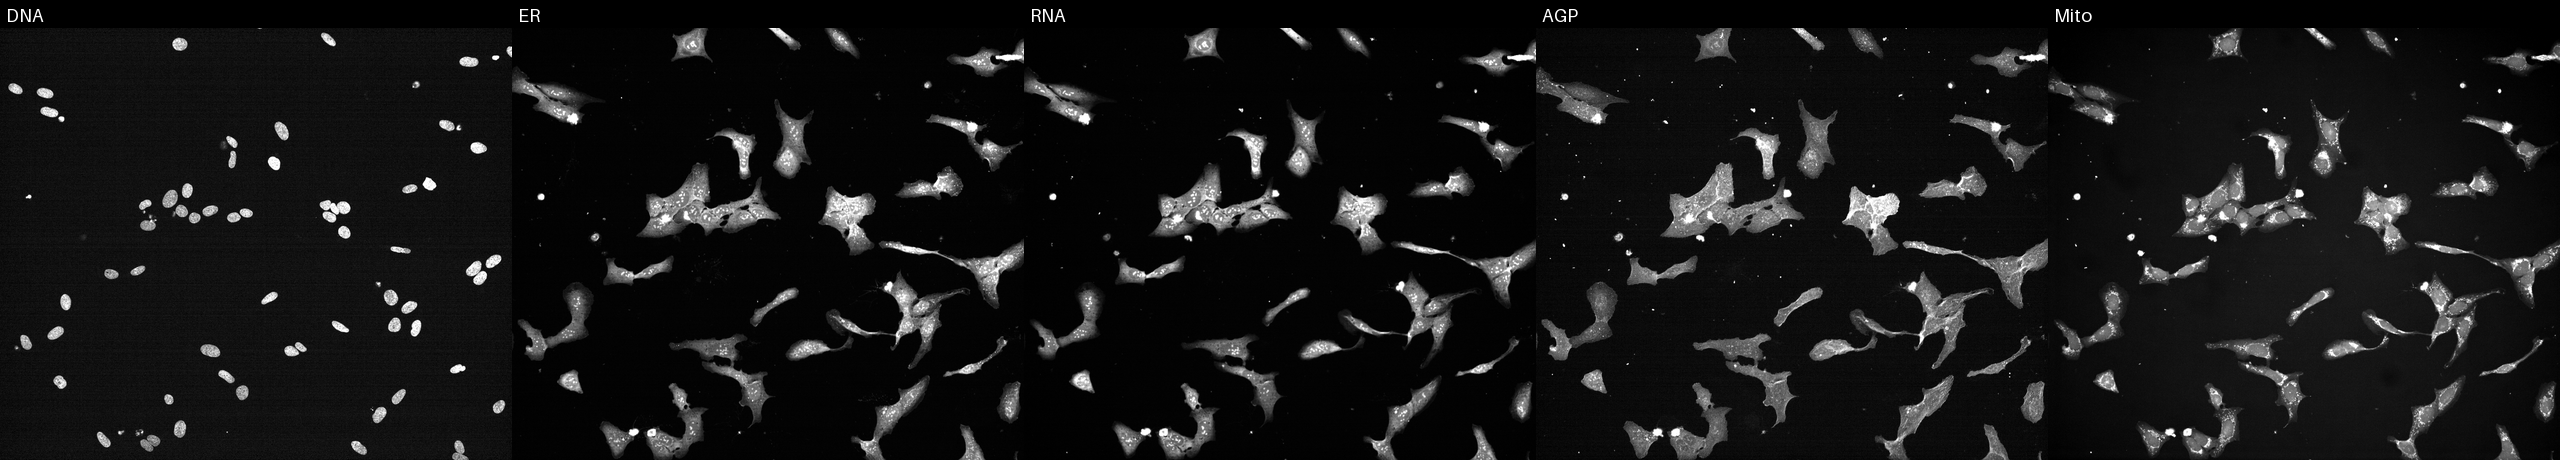
This image strip shows the five Cell Painting channels for a single field of U2OS cells exposed to a small-molecule compound. From left to right: DNA (nuclei); ER (endoplasmic reticulum); RNA (nucleoli and cytoplasmic RNA); AGP (actin cytoskeleton, Golgi, and plasma membrane); Mito (mitochondria).